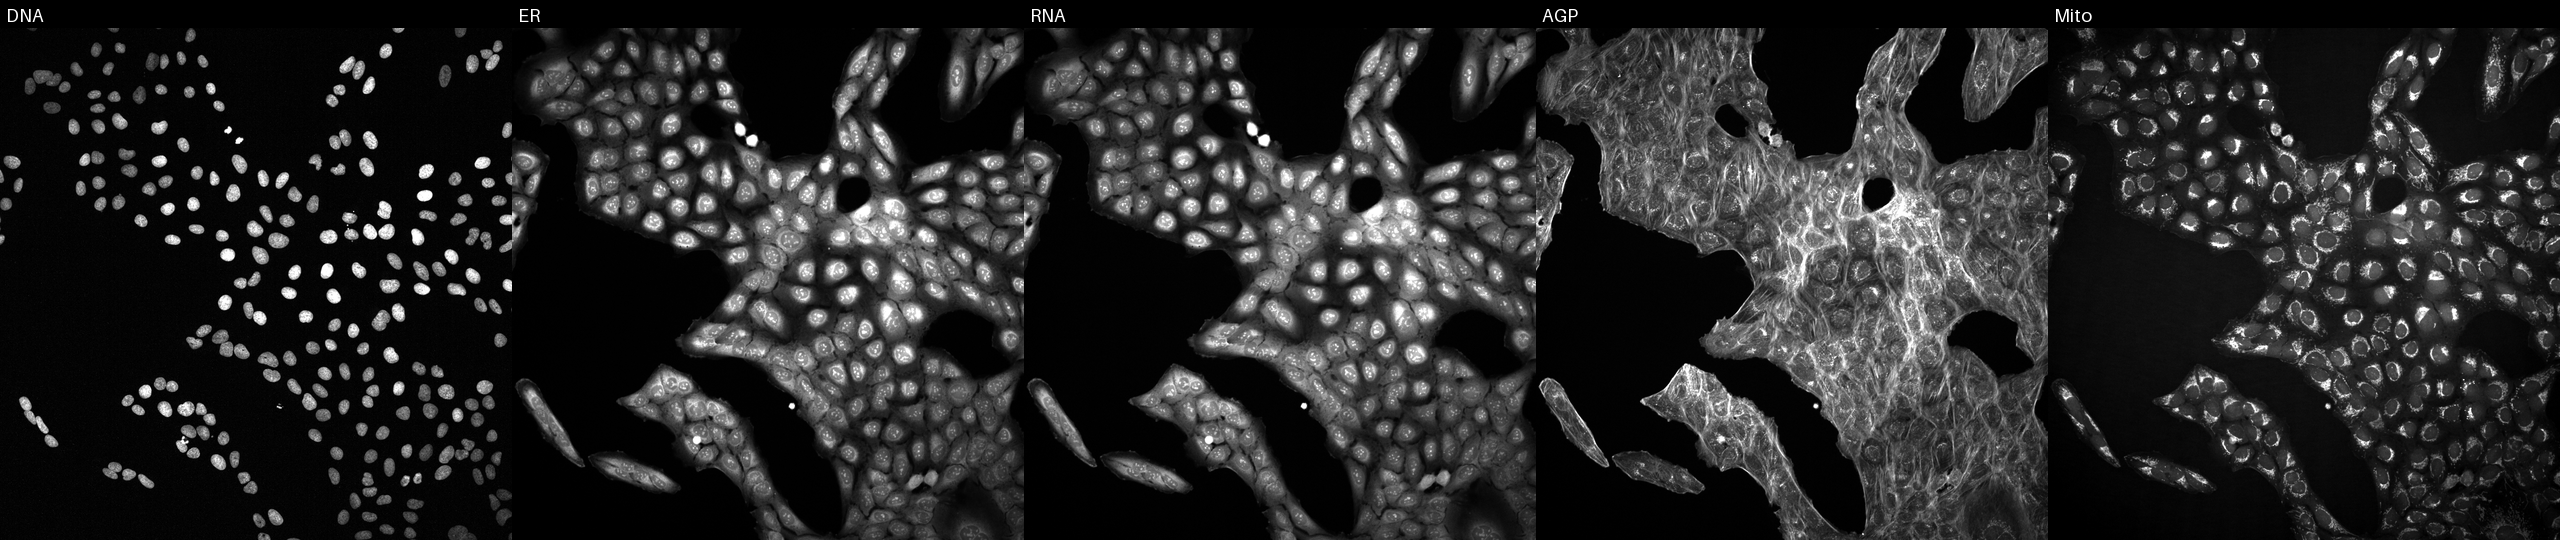
Five-channel Cell Painting image of U2OS cells perturbed with a small-molecule compound (InChIKey QGOZAFUVUJGJNK-UHFFFAOYSA-N) (JUMP id JCP2022_073305). Panels show, left to right, DNA (nuclei); ER (endoplasmic reticulum); RNA (nucleoli and cytoplasmic RNA); AGP (actin cytoskeleton, Golgi, and plasma membrane); Mito (mitochondria). Source 2, plate 1053601756, well G04.